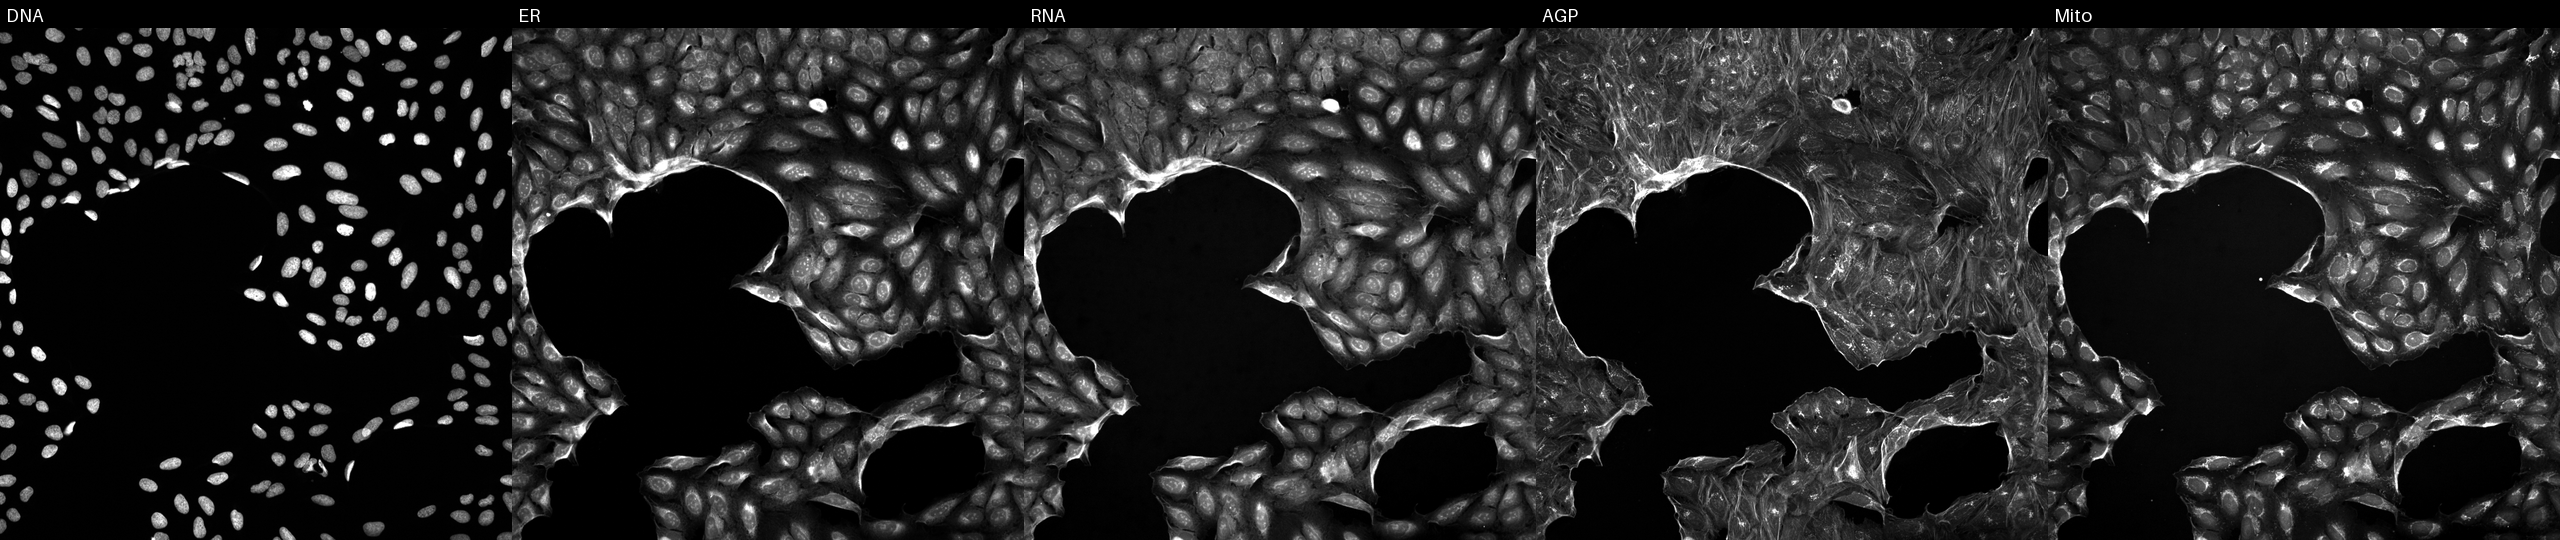
JUMP Cell Painting — TARGET2 plate. U2OS cells exposed to a small-molecule compound (InChIKey BYBLEWFAAKGYCD-UHFFFAOYSA-N). Channels (left→right): DNA (nuclei); ER (endoplasmic reticulum); RNA (nucleoli and cytoplasmic RNA); AGP (actin cytoskeleton, Golgi, and plasma membrane); Mito (mitochondria).